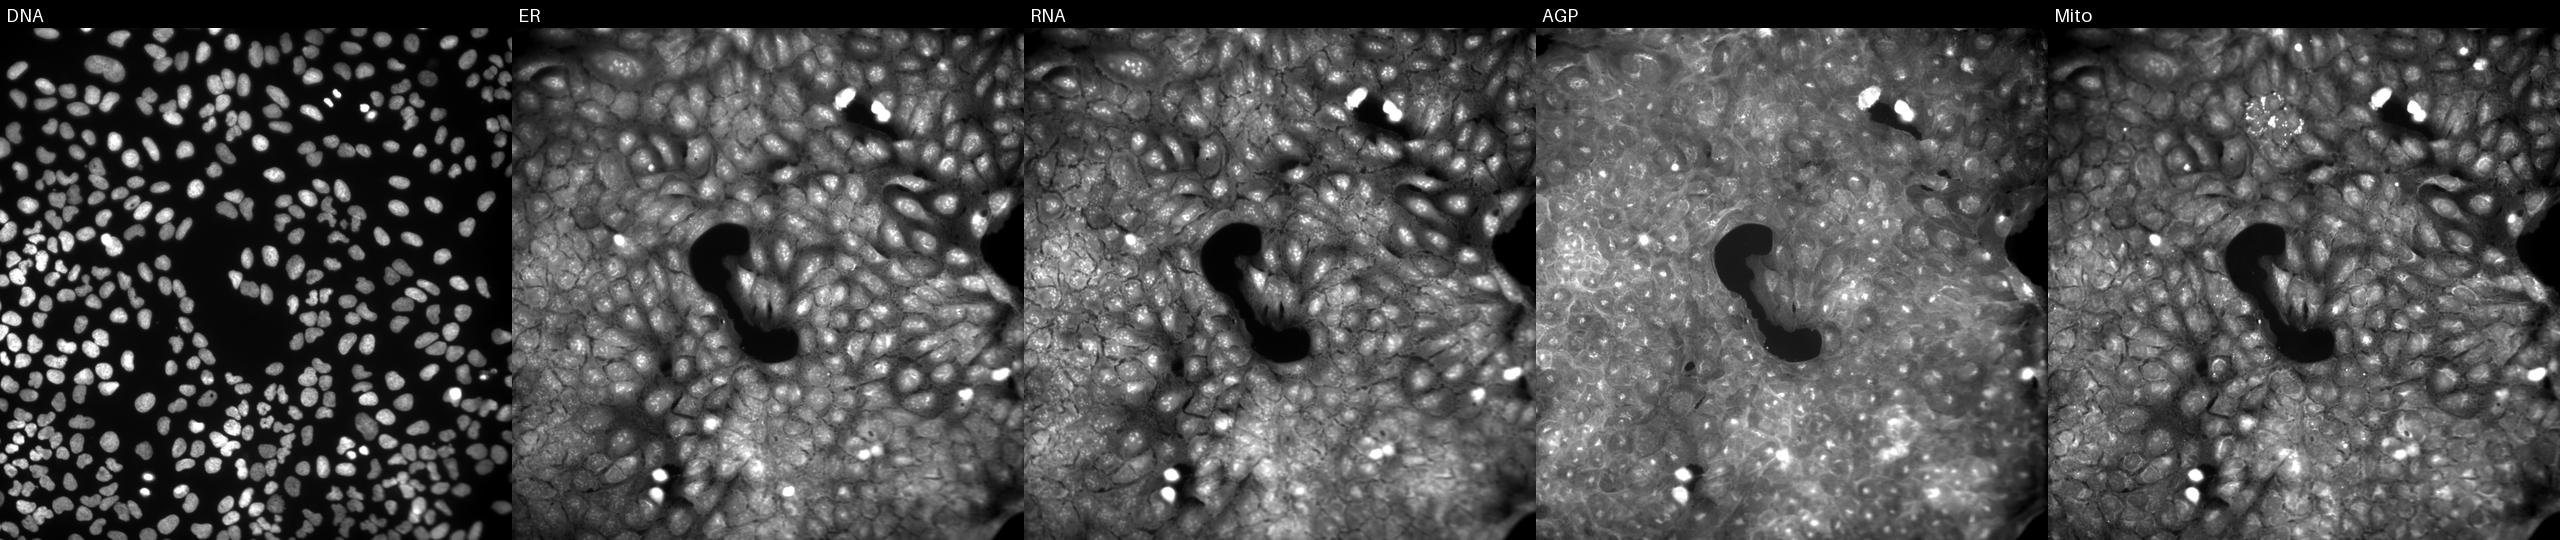
From left to right: DNA, ER, RNA, AGP, and Mito. U2OS osteosarcoma cells treated with a small-molecule compound (InChIKey KWUOGBMWEZLWHF-UHFFFAOYSA-N) (JUMP id JCP2022_047498). Cell Painting assay, JUMP-CP dataset.